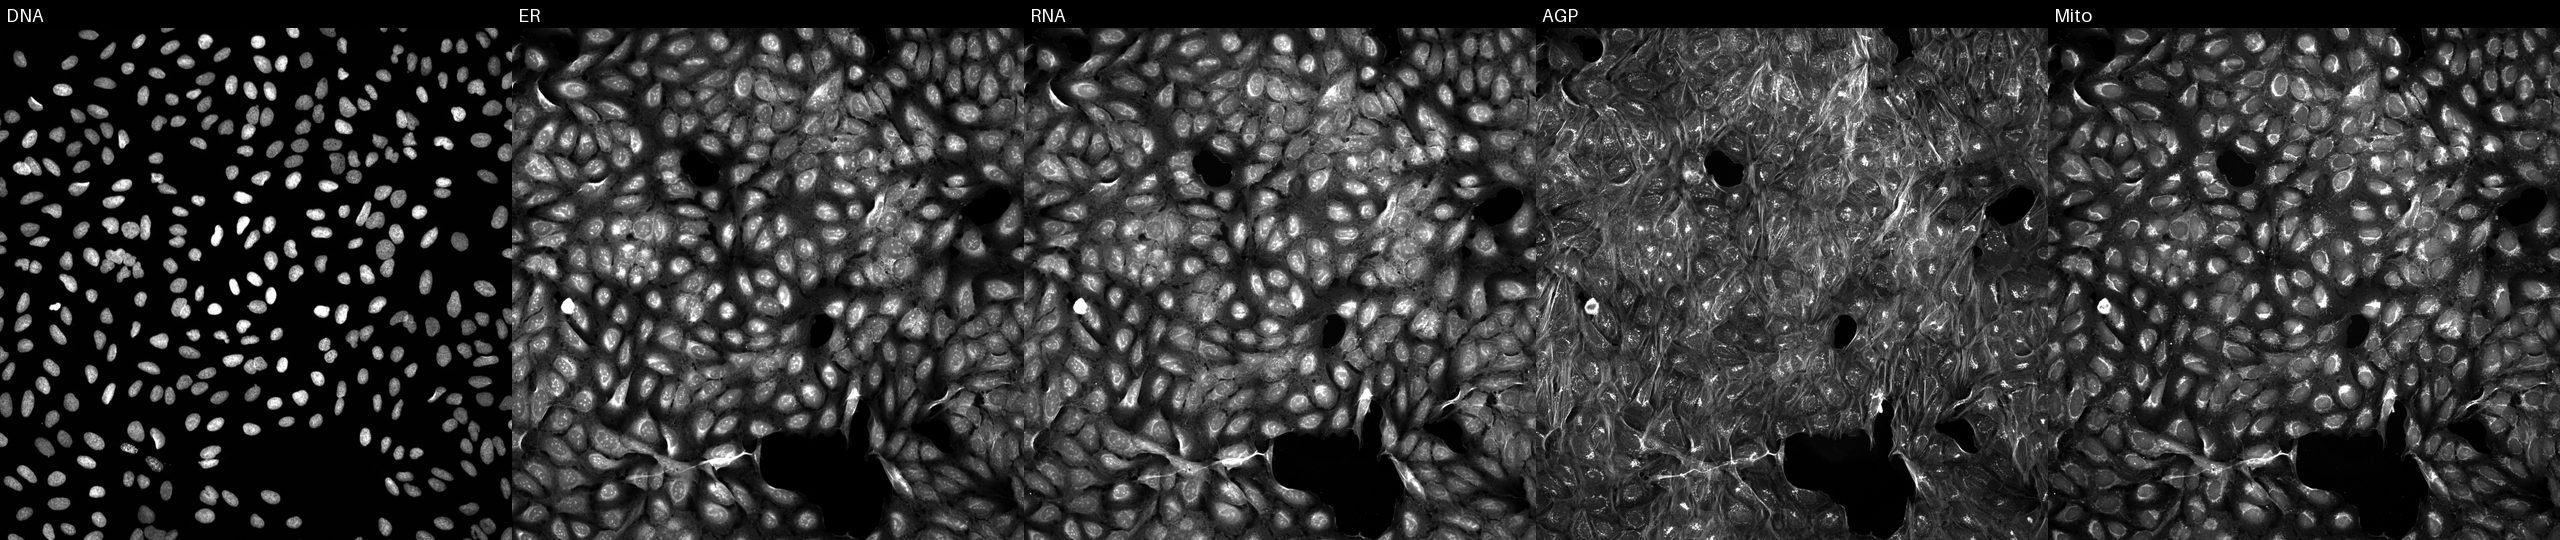
JUMP Cell Painting — COMPOUND plate. U2OS cells exposed to a small-molecule compound (InChIKey RWDJNTWJAYUGMU-UHFFFAOYSA-N) [SMILES: O=C(Cc1ccccc1)N1CCC(C(=O)N2CCN(c3ccc(F)cc3)CC2)CC1]. From left to right: DNA (nuclei); ER (endoplasmic reticulum); RNA (nucleoli and cytoplasmic RNA); AGP (actin cytoskeleton, Golgi, and plasma membrane); Mito (mitochondria).